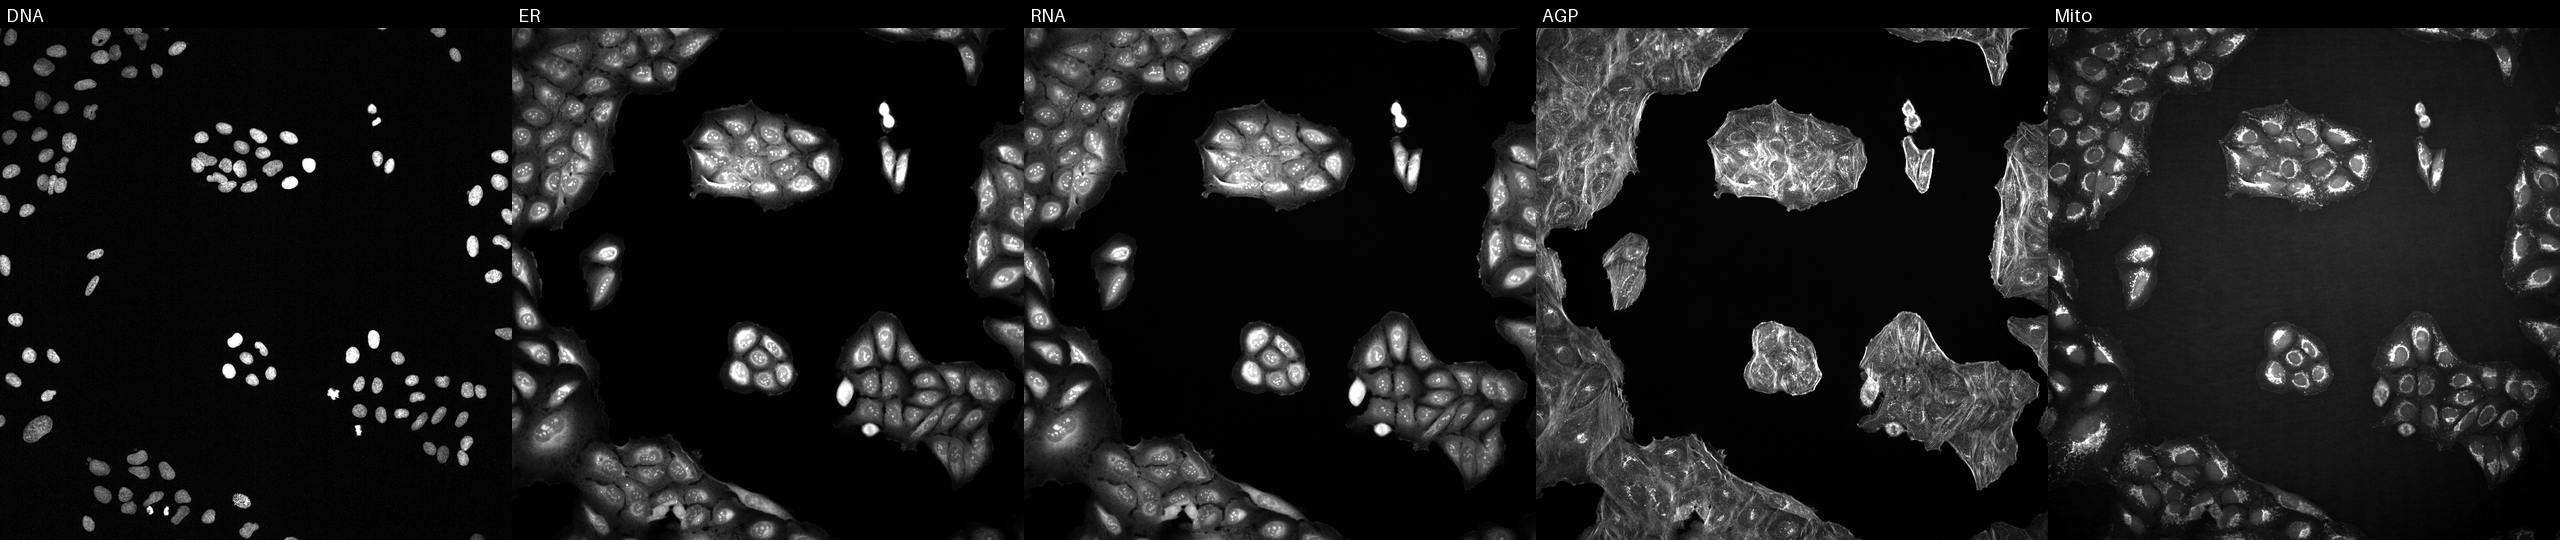
High-content fluorescence microscopy (Cell Painting). Cell line: U2OS. Perturbation: with an unidentified perturbation (not annotated in JUMP metadata). From left to right: Hoechst 33342, concanavalin A, SYTO 14, phalloidin and WGA, MitoTracker.